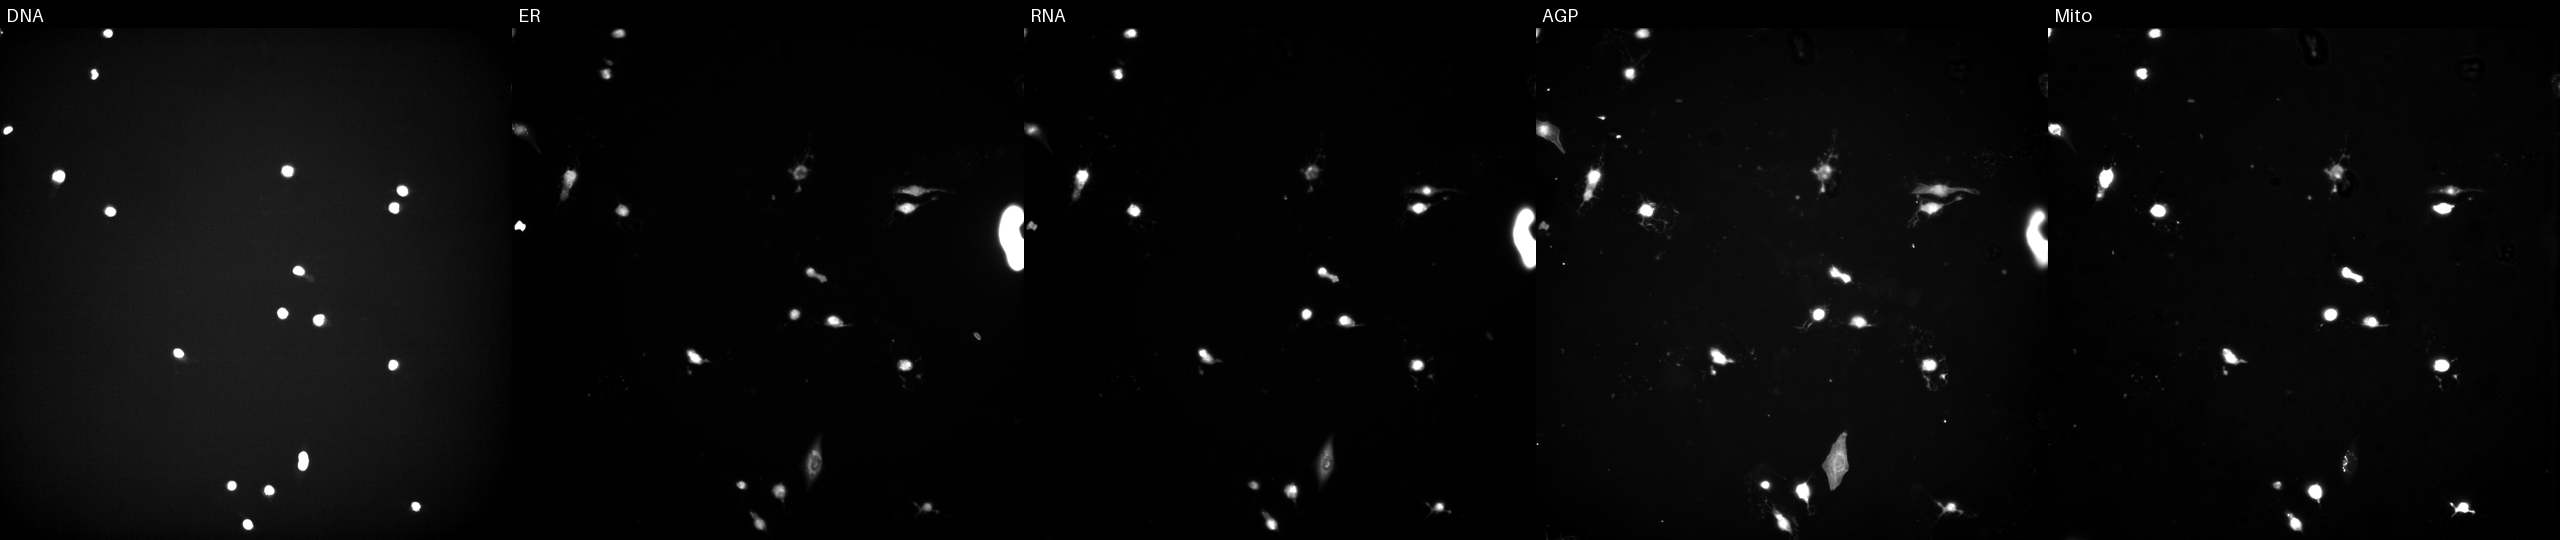
U2OS cells, Cell Painting assay, treated with a small-molecule compound (InChIKey XUZQTIZWMHMWOC-UHFFFAOYSA-N) (JUMP id JCP2022_106219). From left to right: DNA (nuclei); ER (endoplasmic reticulum); RNA (nucleoli and cytoplasmic RNA); AGP (actin cytoskeleton, Golgi, and plasma membrane); Mito (mitochondria). Each panel is percentile-stretched 16-bit fluorescence.